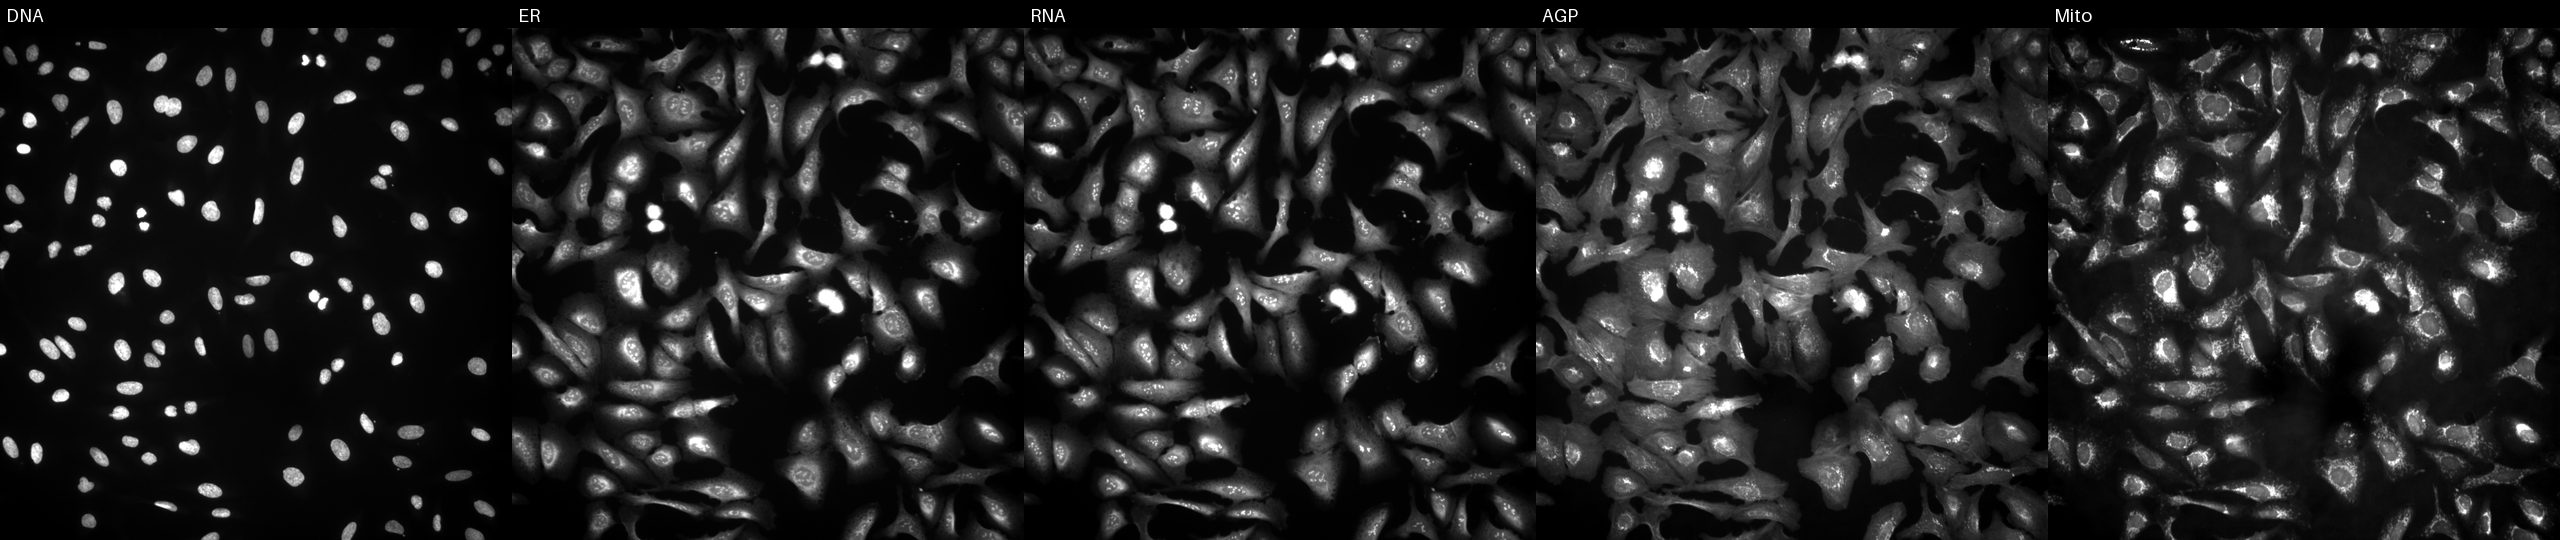
High-content fluorescence microscopy (Cell Painting). Cell line: U2OS. Perturbation: expressing HcRed (ORF negative control). Panels show, left to right, DNA, ER, RNA, AGP, and Mito. Source 4, plate BR00124790, well K08.